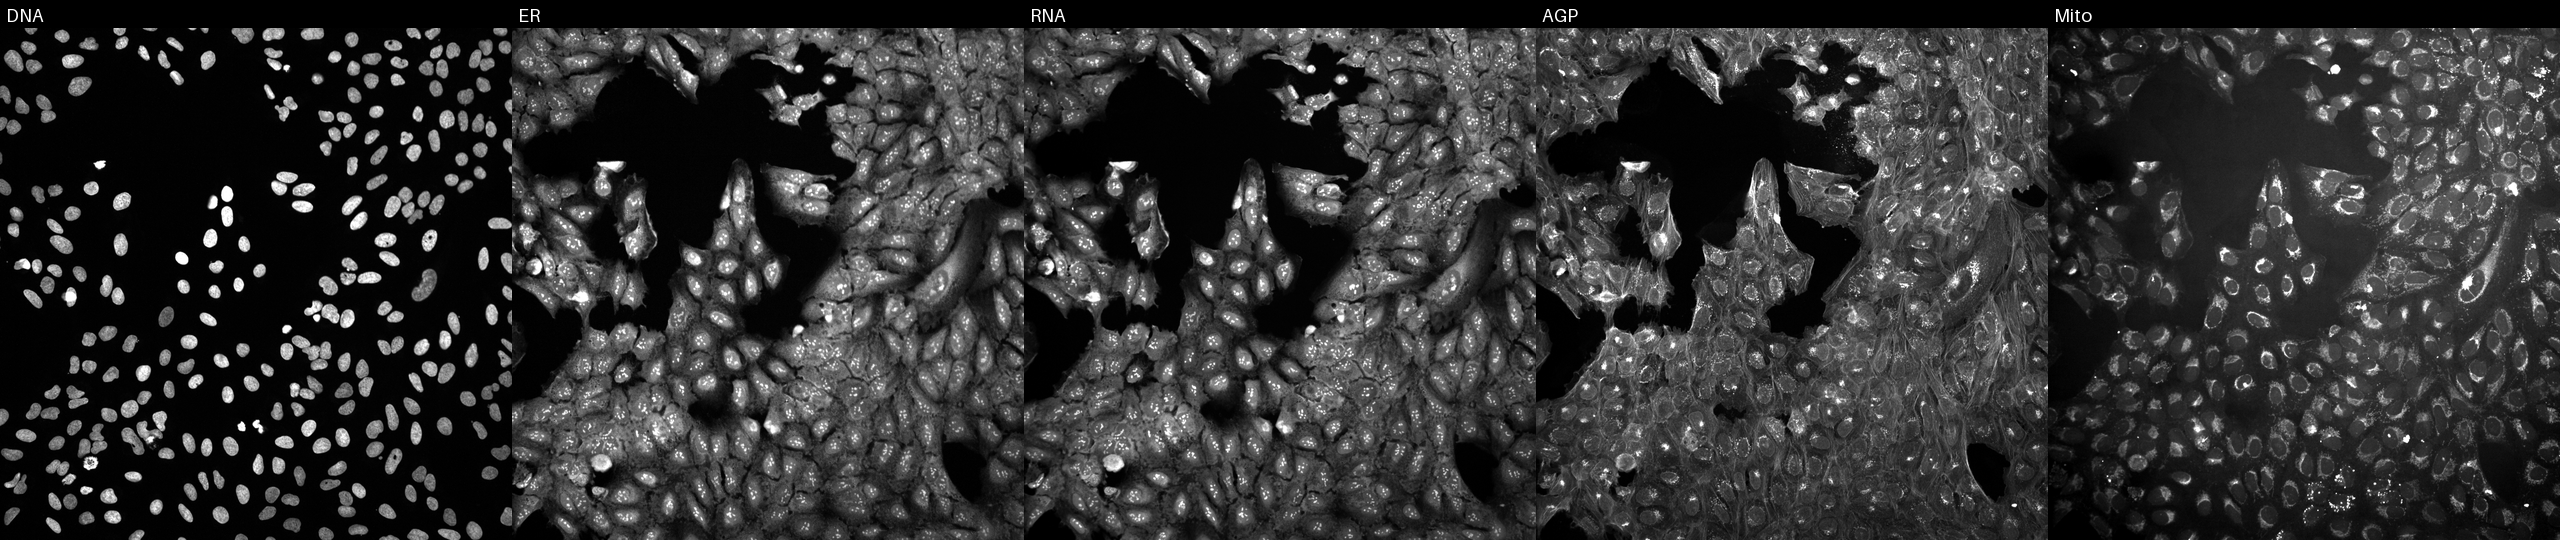
Five-channel Cell Painting image of U2OS cells perturbed with a small-molecule compound (InChIKey AWIKMVIMLVHVGX-UHFFFAOYSA-N) (JUMP id JCP2022_004267). Panels show, left to right, Hoechst 33342, concanavalin A, SYTO 14, phalloidin and WGA, MitoTracker. Source 10, plate Dest210531-152149, well I11.